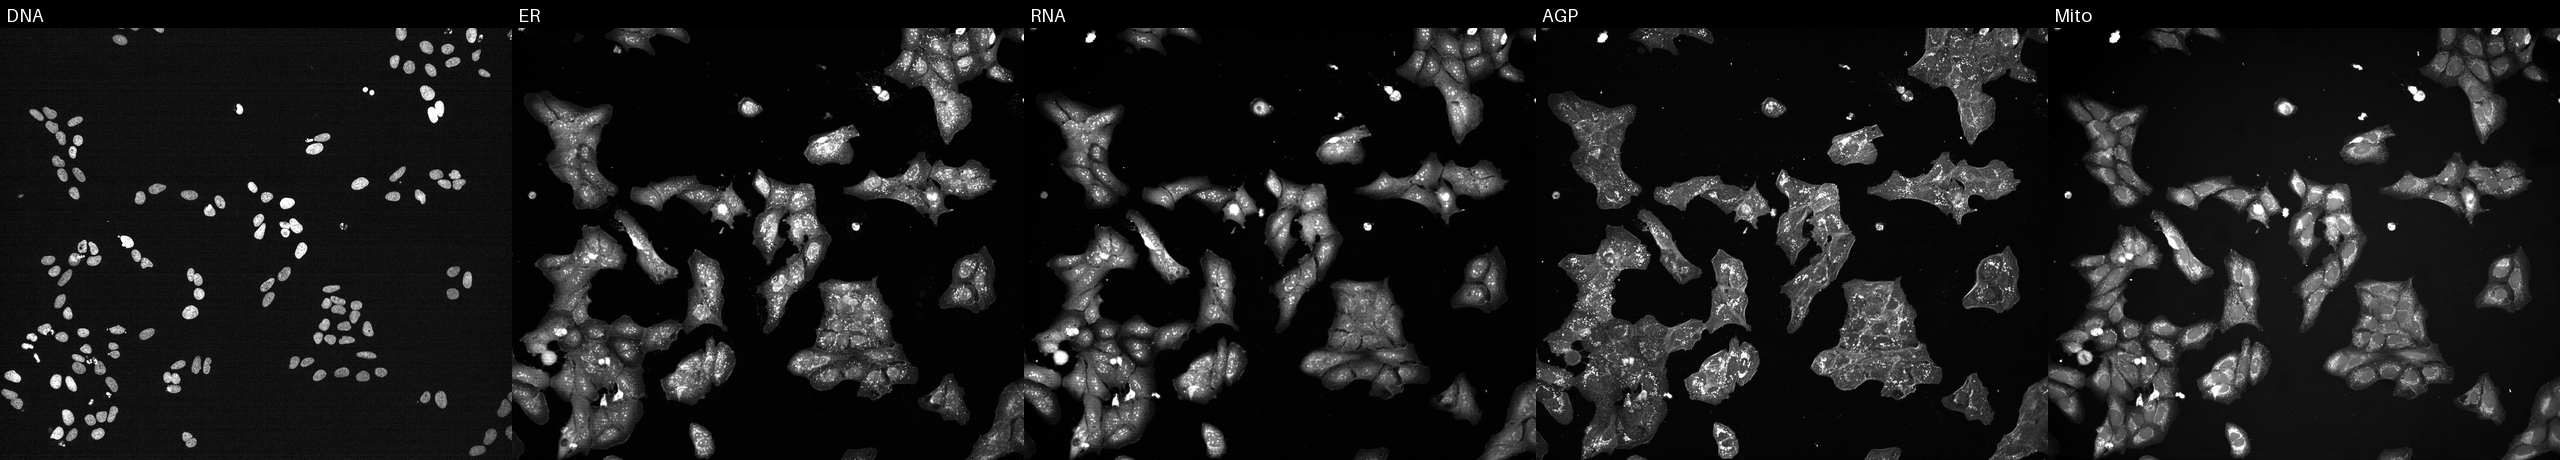
JUMP Cell Painting — TARGET2 plate. U2OS cells treated with a small-molecule compound (InChIKey XXJWYDDUDKYVKI-UHFFFAOYSA-N) [SMILES: COc1cc2c(Oc3ccc4[nH]c(C)cc4c3F)ncnc2cc1OCCCN1CCCC1]. From left to right: Hoechst 33342, concanavalin A, SYTO 14, phalloidin and WGA, MitoTracker. Source 7, plate CP2-SC1-25, well M20.